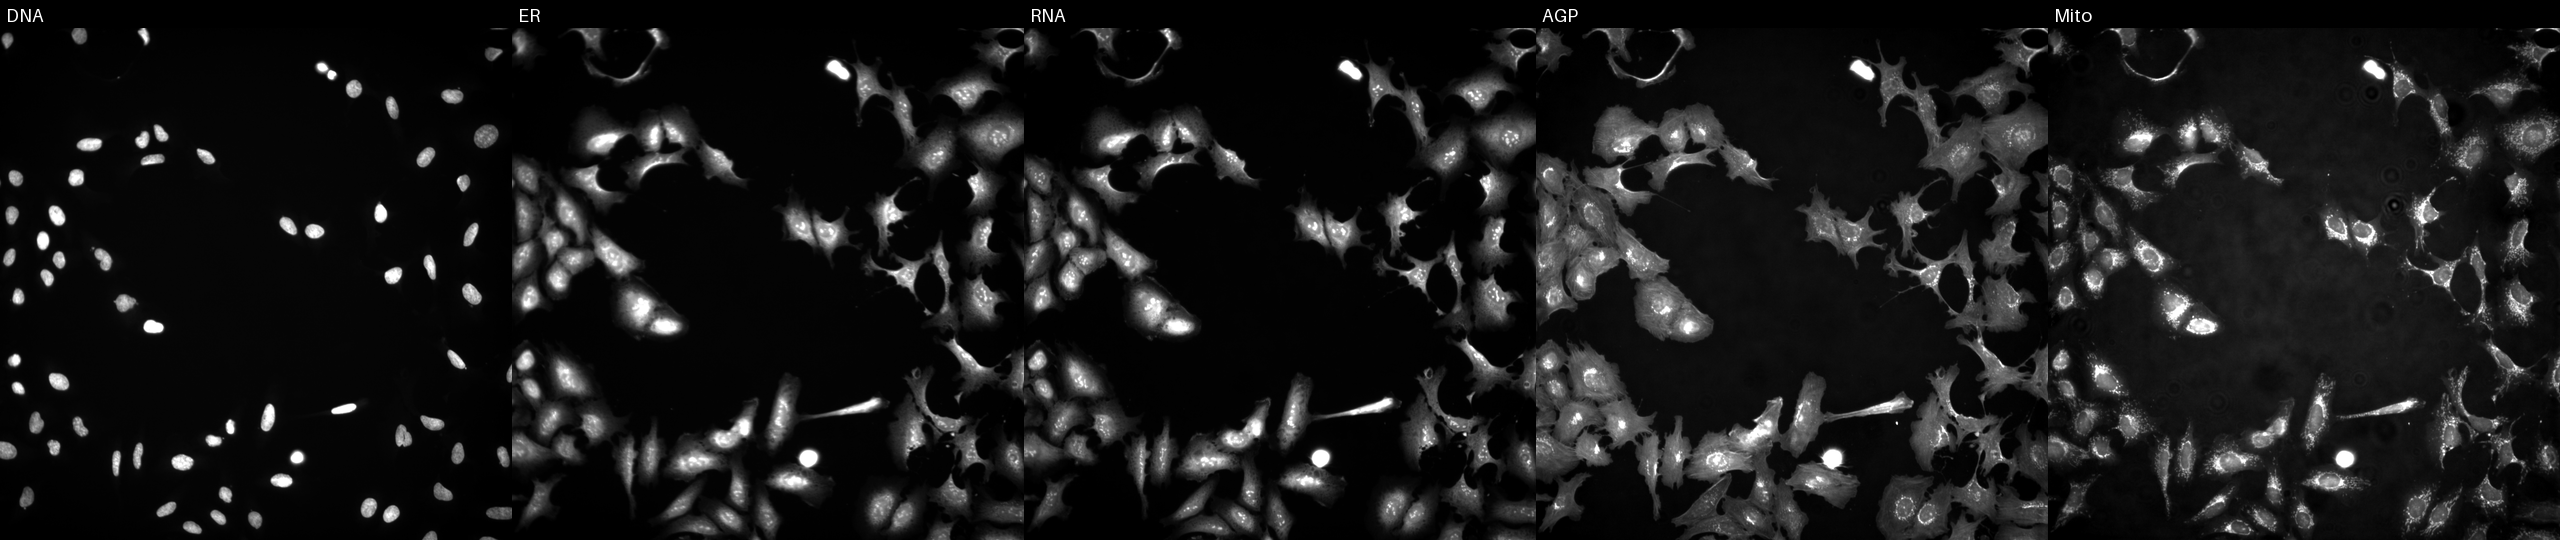
Five-channel Cell Painting image of U2OS cells transduced with an ORF construct for ARSG (JUMP id JCP2022_914018). Panels show, left to right, DNA (nuclei); ER (endoplasmic reticulum); RNA (nucleoli and cytoplasmic RNA); AGP (actin cytoskeleton, Golgi, and plasma membrane); Mito (mitochondria). Source 4, plate BR00123945, well E03.